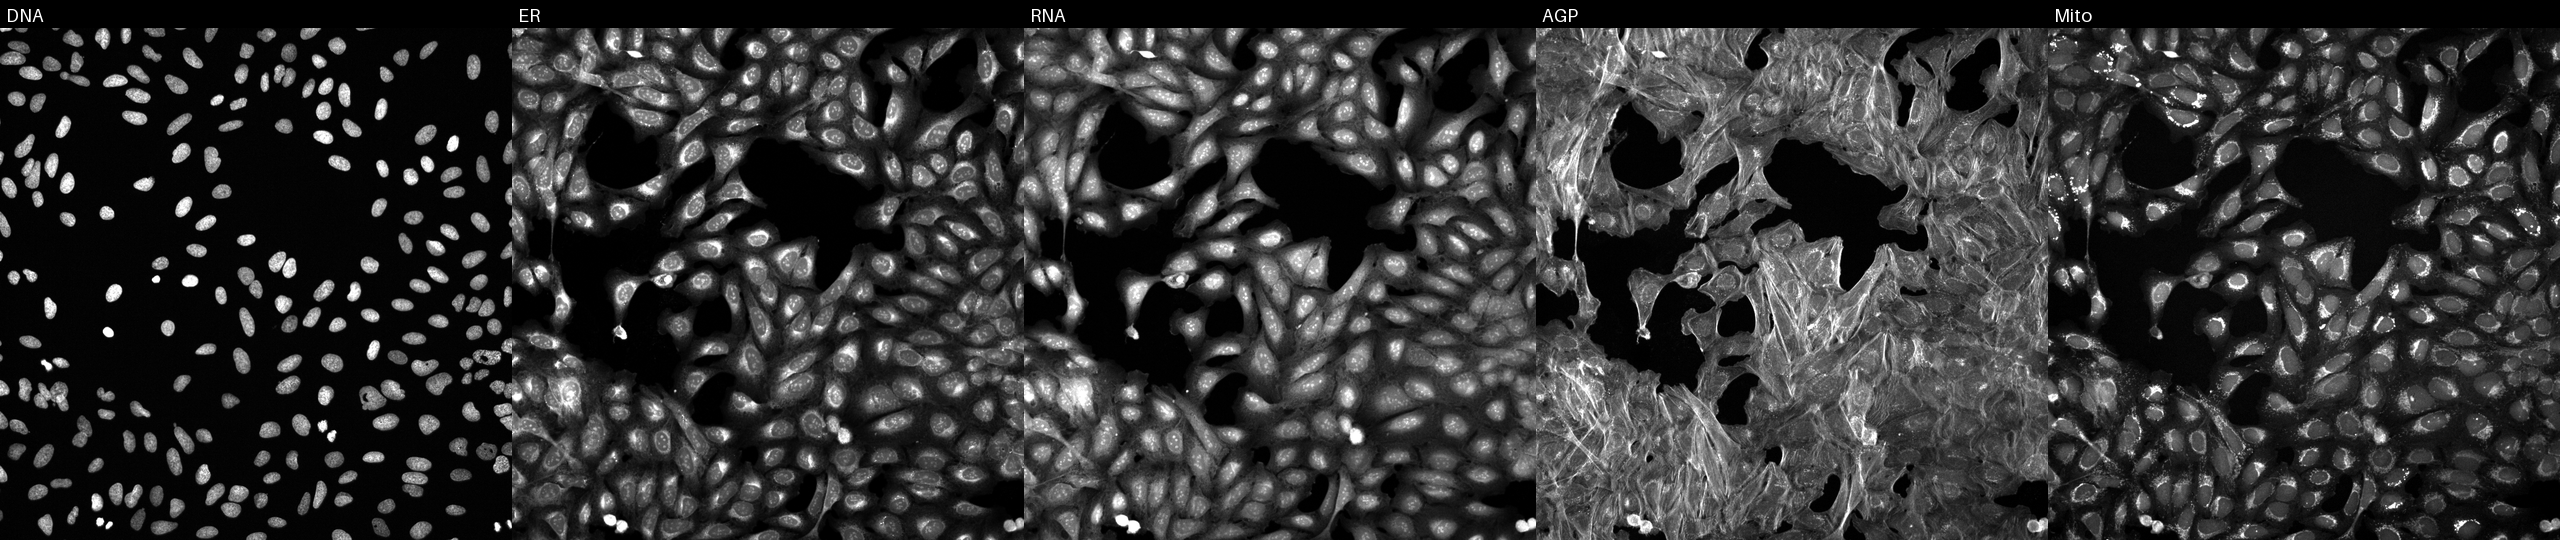
Five-channel Cell Painting image of U2OS cells exposed to a small-molecule compound (JUMP id JCP2022_035351). The five panels, left to right, show Hoechst 33342, concanavalin A, SYTO 14, phalloidin and WGA, MitoTracker. Source 6, plate 110000294901, well N15.